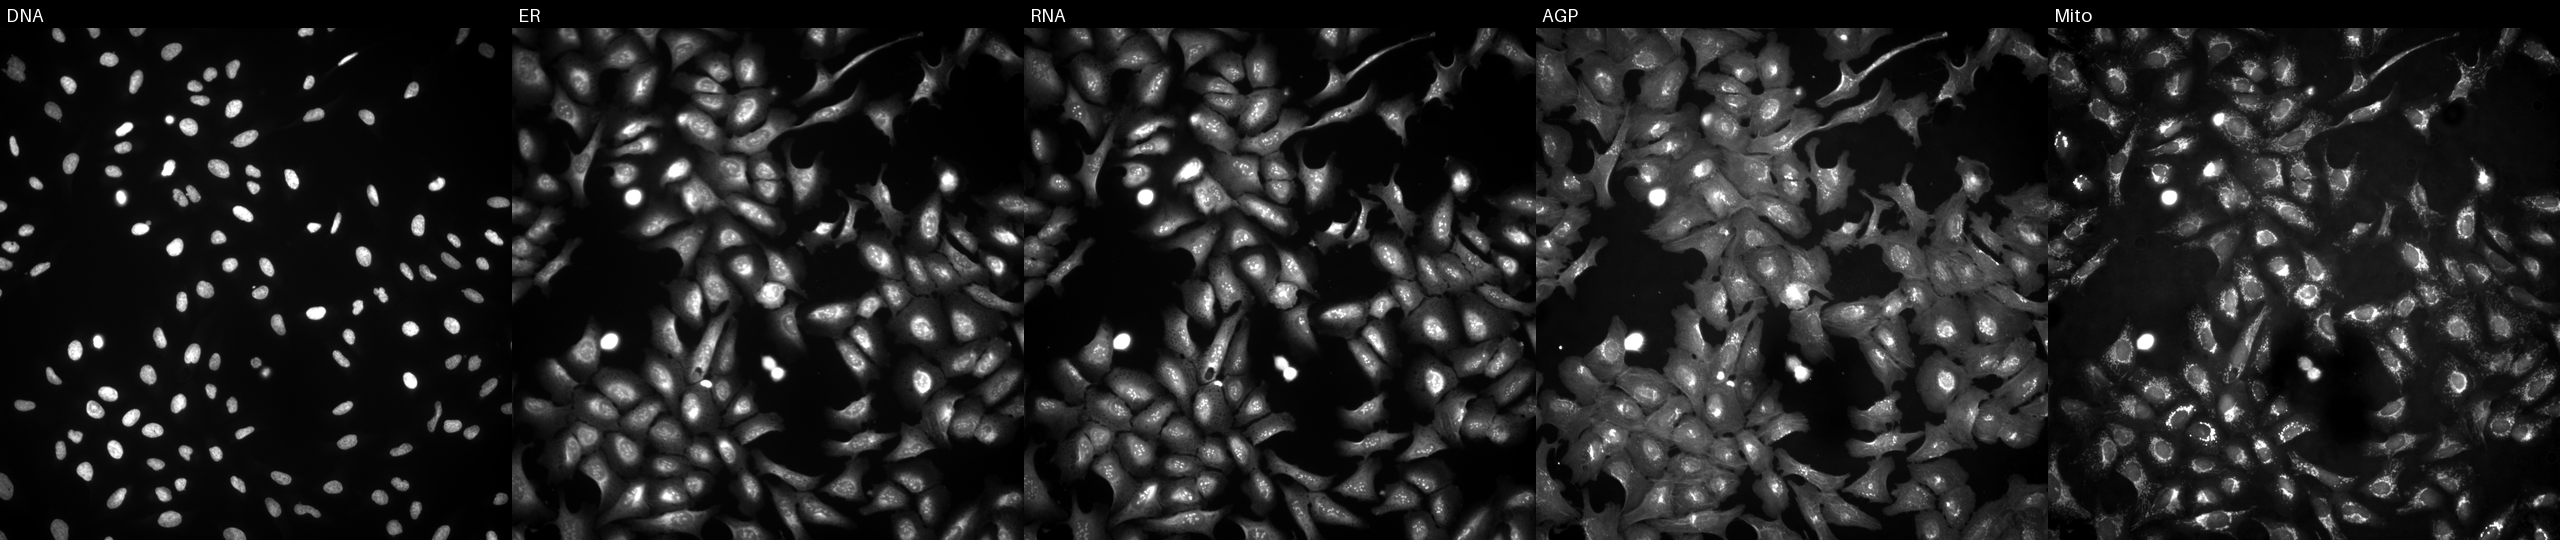
U2OS cells, Cell Painting assay, with IDE overexpressed (ORF) (JUMP id JCP2022_900763). The five panels, left to right, show DNA (nuclei); ER (endoplasmic reticulum); RNA (nucleoli and cytoplasmic RNA); AGP (actin cytoskeleton, Golgi, and plasma membrane); Mito (mitochondria). Each panel is percentile-stretched 16-bit fluorescence.